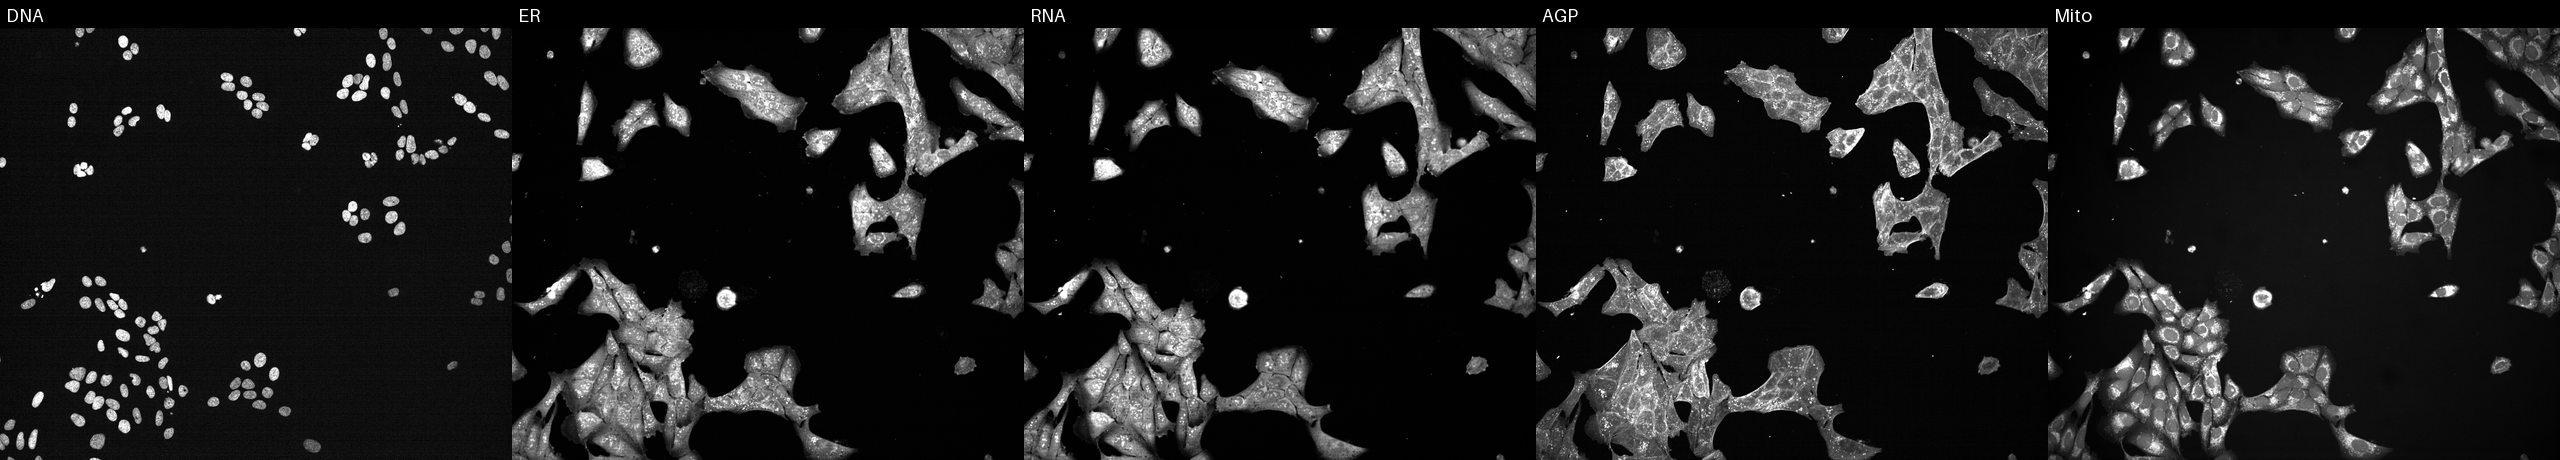
High-content fluorescence microscopy (Cell Painting). Cell line: U2OS. Perturbation: perturbed with a small-molecule compound (InChIKey AECDBHGVIIRMOI-UHFFFAOYSA-N) [SMILES: N=c1[nH]cnc2c1c(-c1cccc(OCc3ccccc3)c1)cn2C1CC(CN2CCC2)C1]. Channels (left→right): DNA (nuclei); ER (endoplasmic reticulum); RNA (nucleoli and cytoplasmic RNA); AGP (actin cytoskeleton, Golgi, and plasma membrane); Mito (mitochondria).